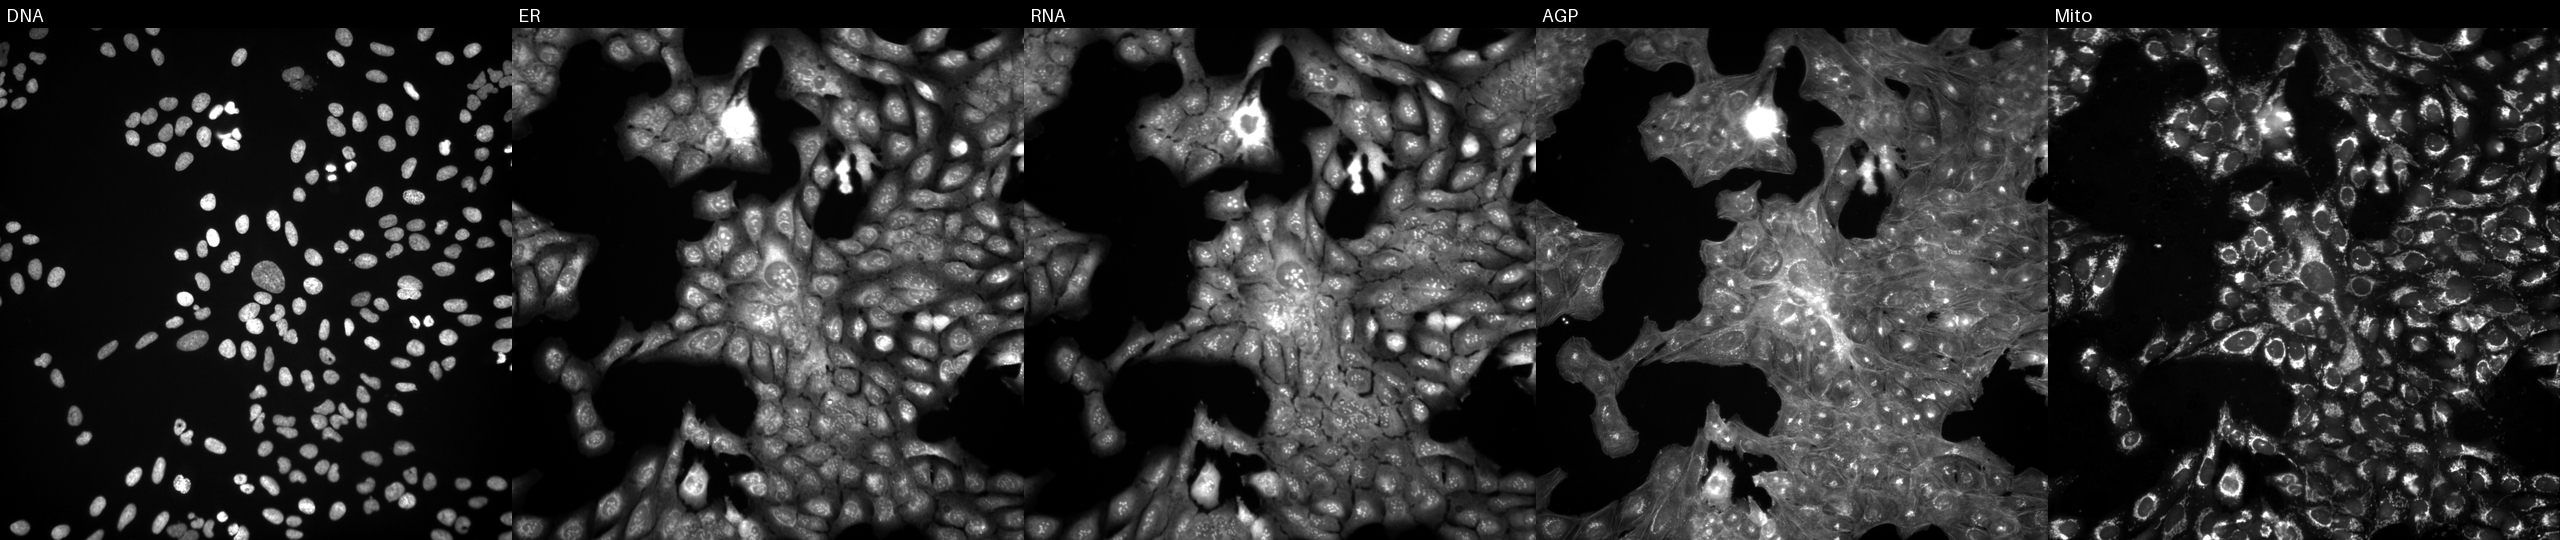
Channels (left→right): Hoechst 33342, concanavalin A, SYTO 14, phalloidin and WGA, MitoTracker. U2OS osteosarcoma cells exposed to DMSO alone as a negative control (JUMP id JCP2022_033924). Cell Painting assay, JUMP-CP dataset.